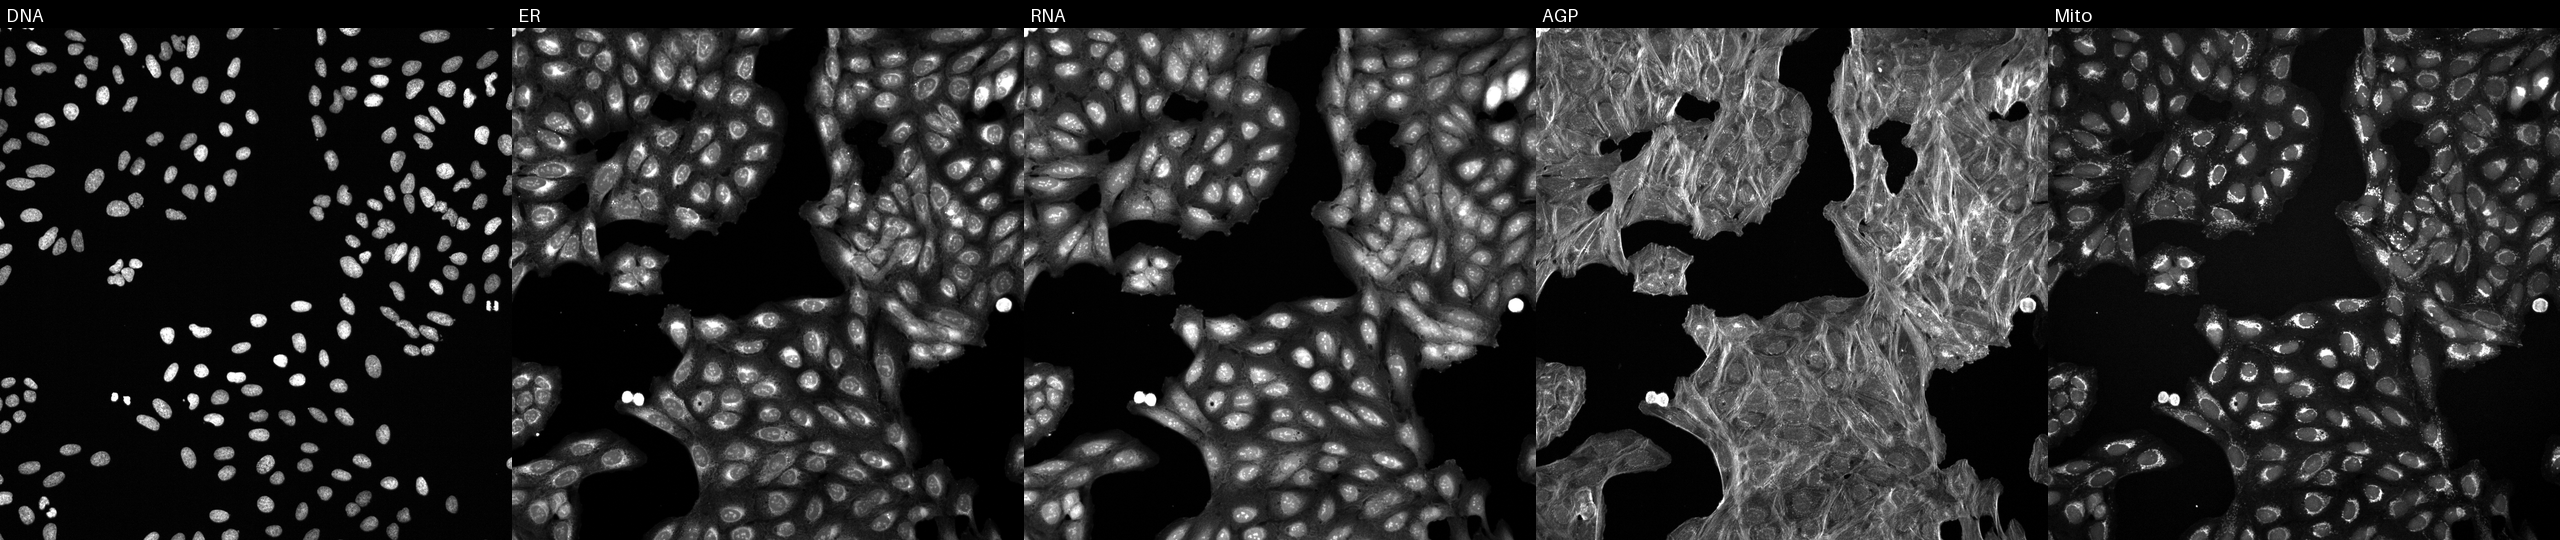
From left to right: DNA (nuclei); ER (endoplasmic reticulum); RNA (nucleoli and cytoplasmic RNA); AGP (actin cytoskeleton, Golgi, and plasma membrane); Mito (mitochondria). U2OS osteosarcoma cells treated with a small-molecule compound. Cell Painting assay, JUMP-CP dataset.